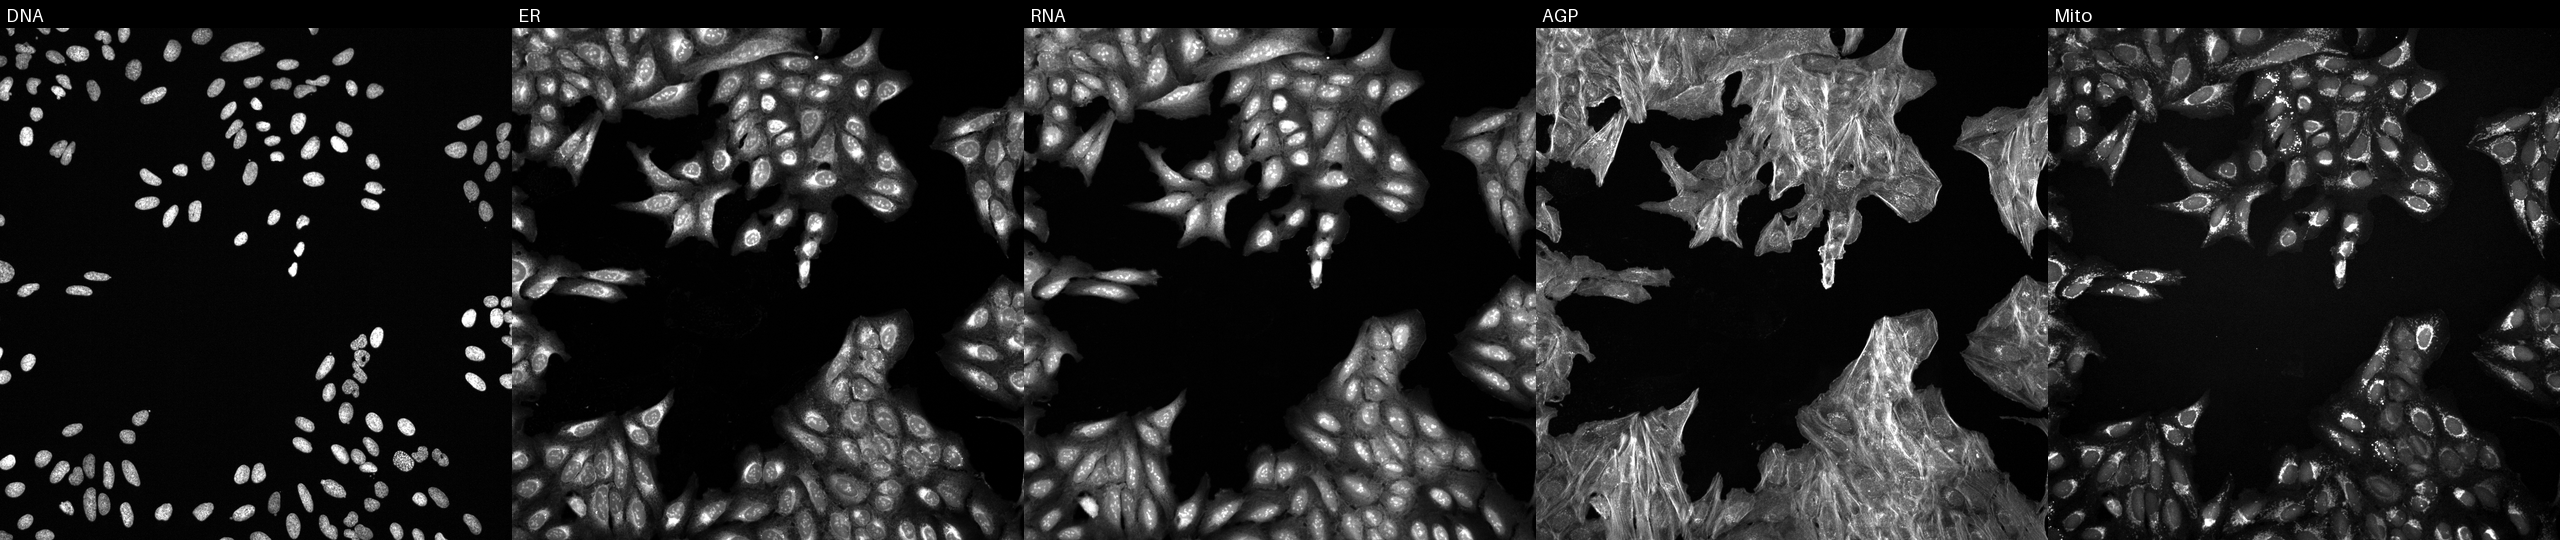
JUMP Cell Painting — COMPOUND plate. U2OS cells treated with a small-molecule compound [SMILES: Cc1[nH]nc(-c2cccs2)c1NC(=O)c1ccccc1F] (JUMP id JCP2022_088848). From left to right: Hoechst 33342, concanavalin A, SYTO 14, phalloidin and WGA, MitoTracker. Source 6, plate 110000293083, well D15.